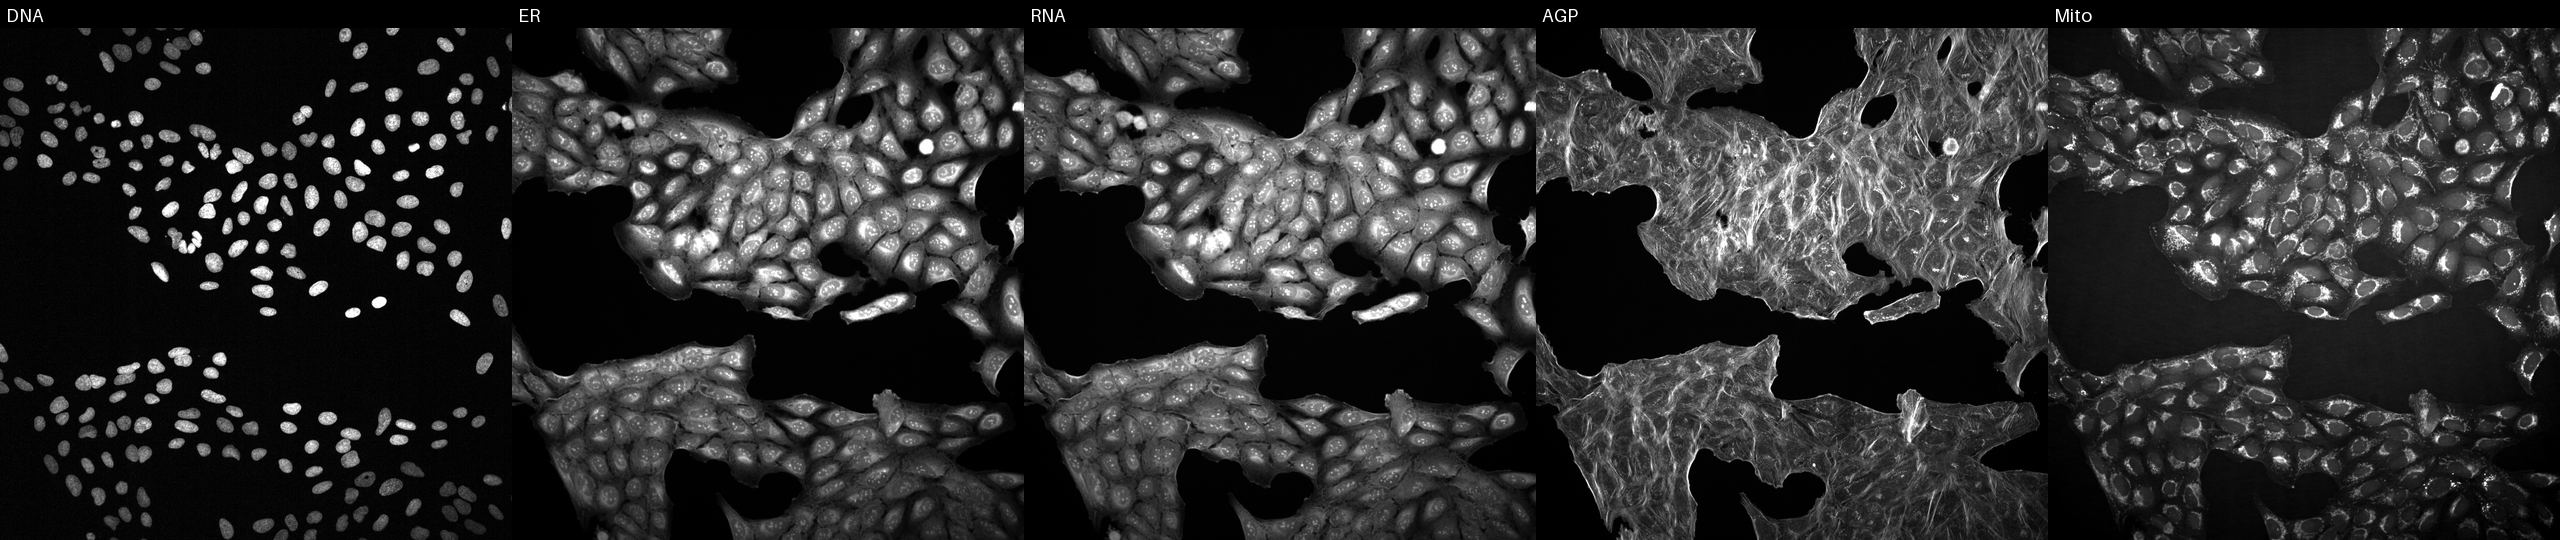
High-content fluorescence microscopy (Cell Painting). Cell line: U2OS. Perturbation: exposed to the positive-control compound quinidine (JUMP id JCP2022_050797). Channels (left→right): DNA, ER, RNA, AGP, and Mito. Source 2, plate 1053601763, well K24.